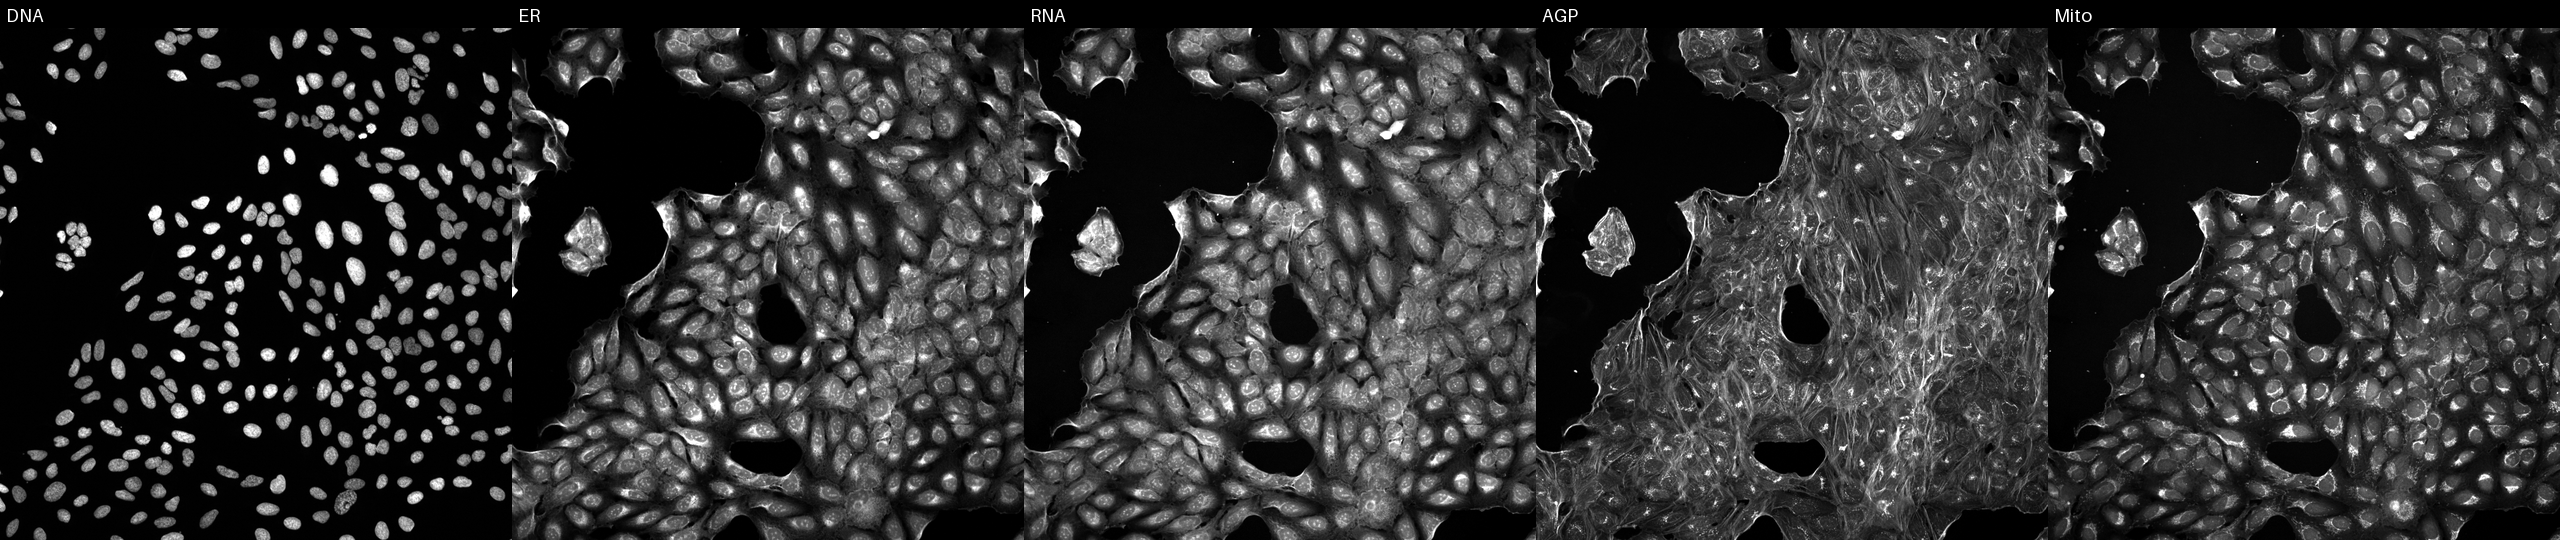
High-content fluorescence microscopy (Cell Painting). Cell line: U2OS. Perturbation: treated with DMSO vehicle only (negative control) (JUMP id JCP2022_033924). From left to right: Hoechst 33342, concanavalin A, SYTO 14, phalloidin and WGA, MitoTracker. Source 5, plate ACPJUM032, well N19.